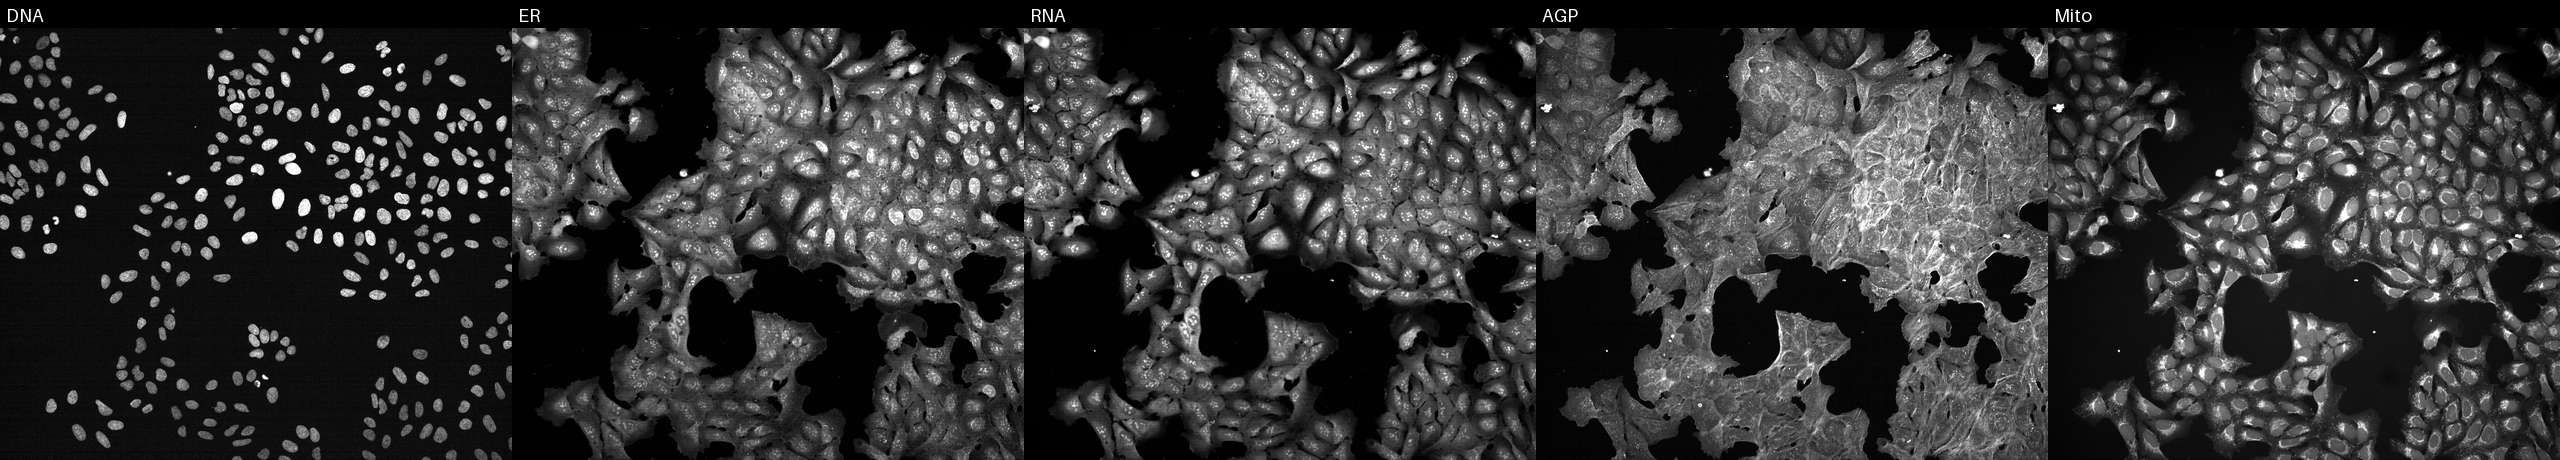
Five-channel Cell Painting image of U2OS cells perturbed with a small-molecule compound (InChIKey KJWGEXJCWCYEMI-UHFFFAOYSA-N) (JUMP id JCP2022_045105). Channels (left→right): DNA, ER, RNA, AGP, and Mito. Source 7, plate CP3-SC1-25, well O14.